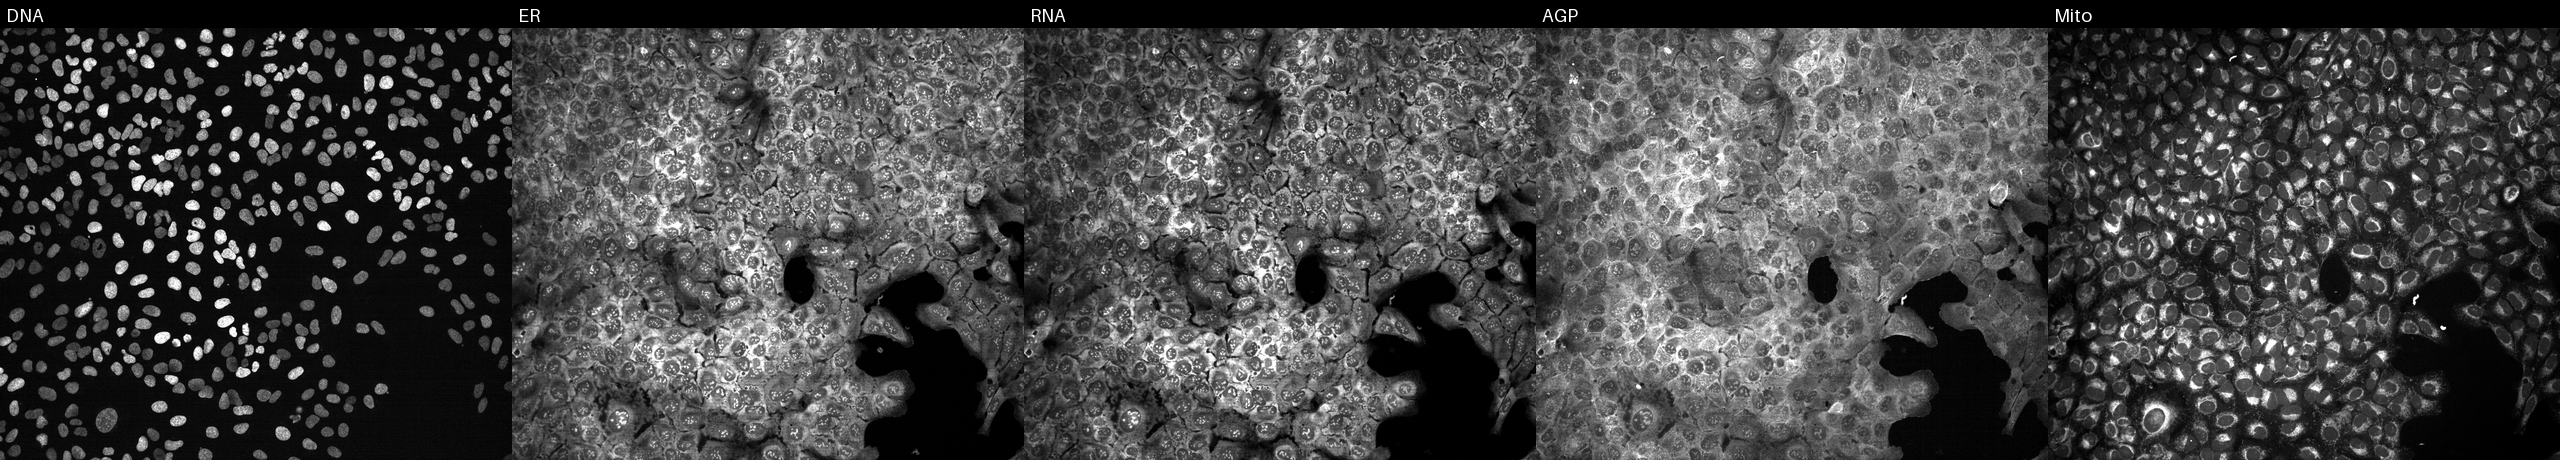
JUMP Cell Painting — CRISPR plate. U2OS cells with NGFR knocked out by CRISPR (JUMP id JCP2022_804563). From left to right: Hoechst 33342, concanavalin A, SYTO 14, phalloidin and WGA, MitoTracker.